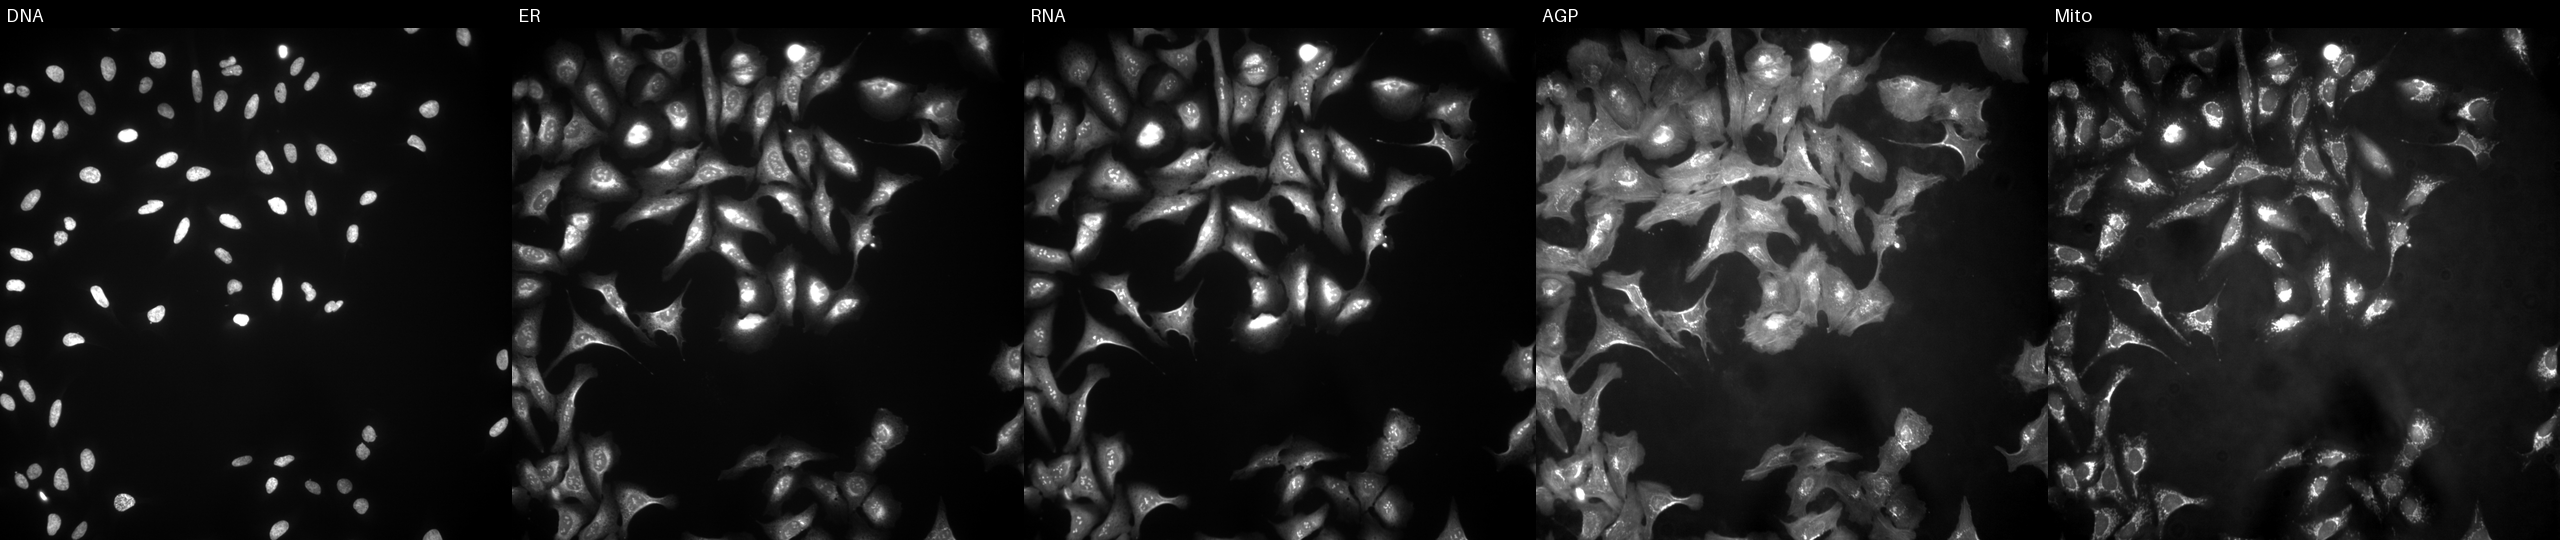
Panels show, left to right, DNA, ER, RNA, AGP, and Mito. U2OS osteosarcoma cells transduced with an ORF construct for EGFL6 (JUMP id JCP2022_902716). Cell Painting assay, JUMP-CP dataset.